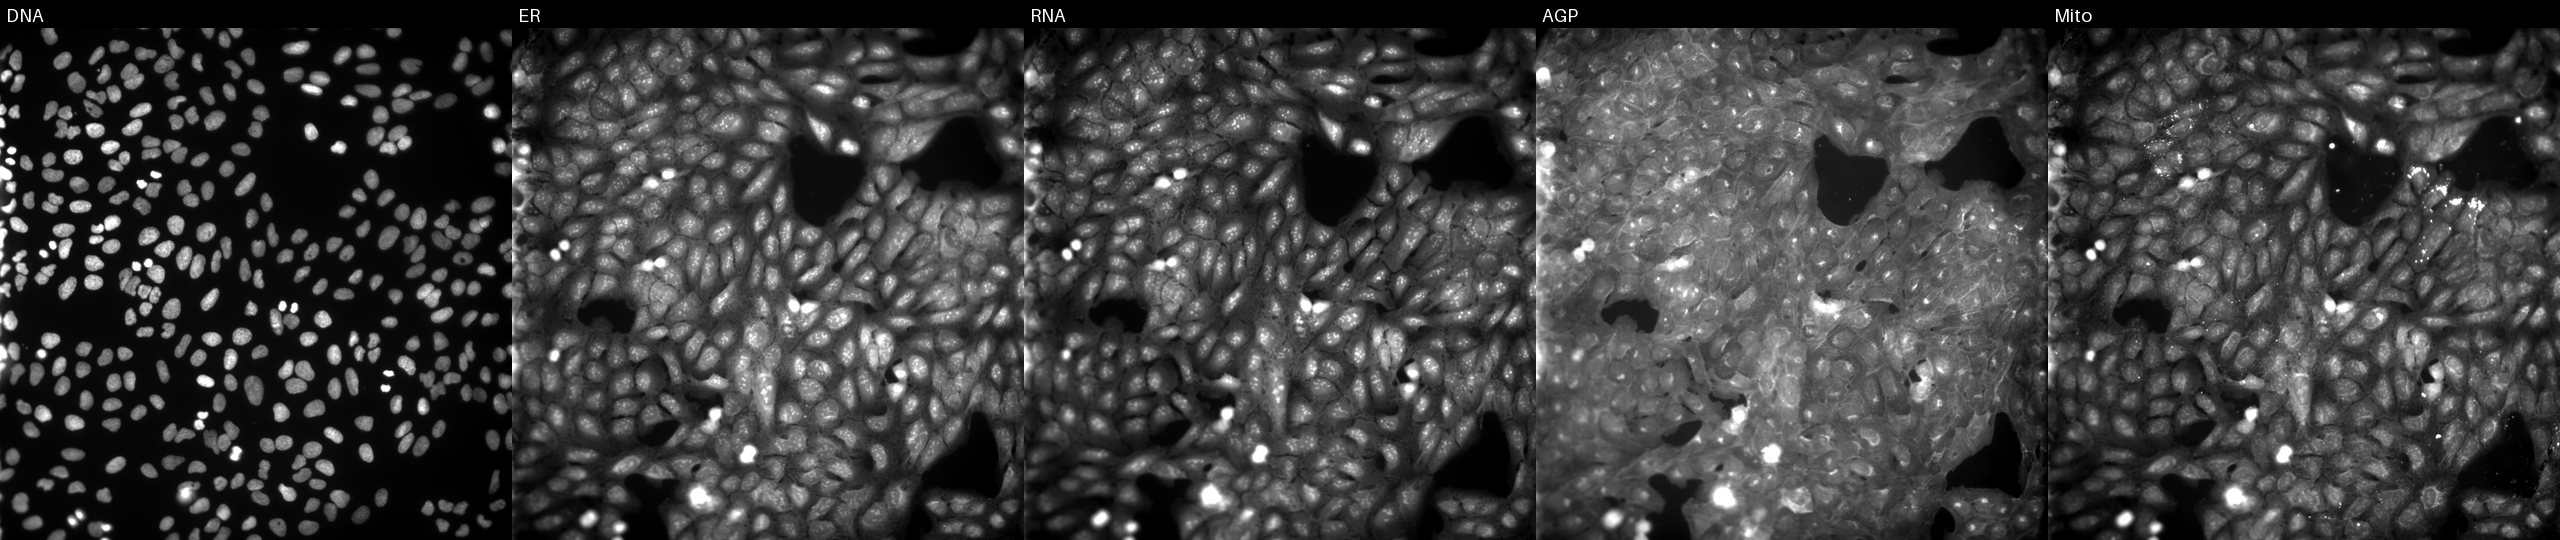
This image strip shows the five Cell Painting channels for a single field of U2OS cells treated with a small-molecule compound (InChIKey GNVMAYLULBCWMI-UHFFFAOYSA-N) (JUMP id JCP2022_026668). The five panels, left to right, show Hoechst 33342, concanavalin A, SYTO 14, phalloidin and WGA, MitoTracker.